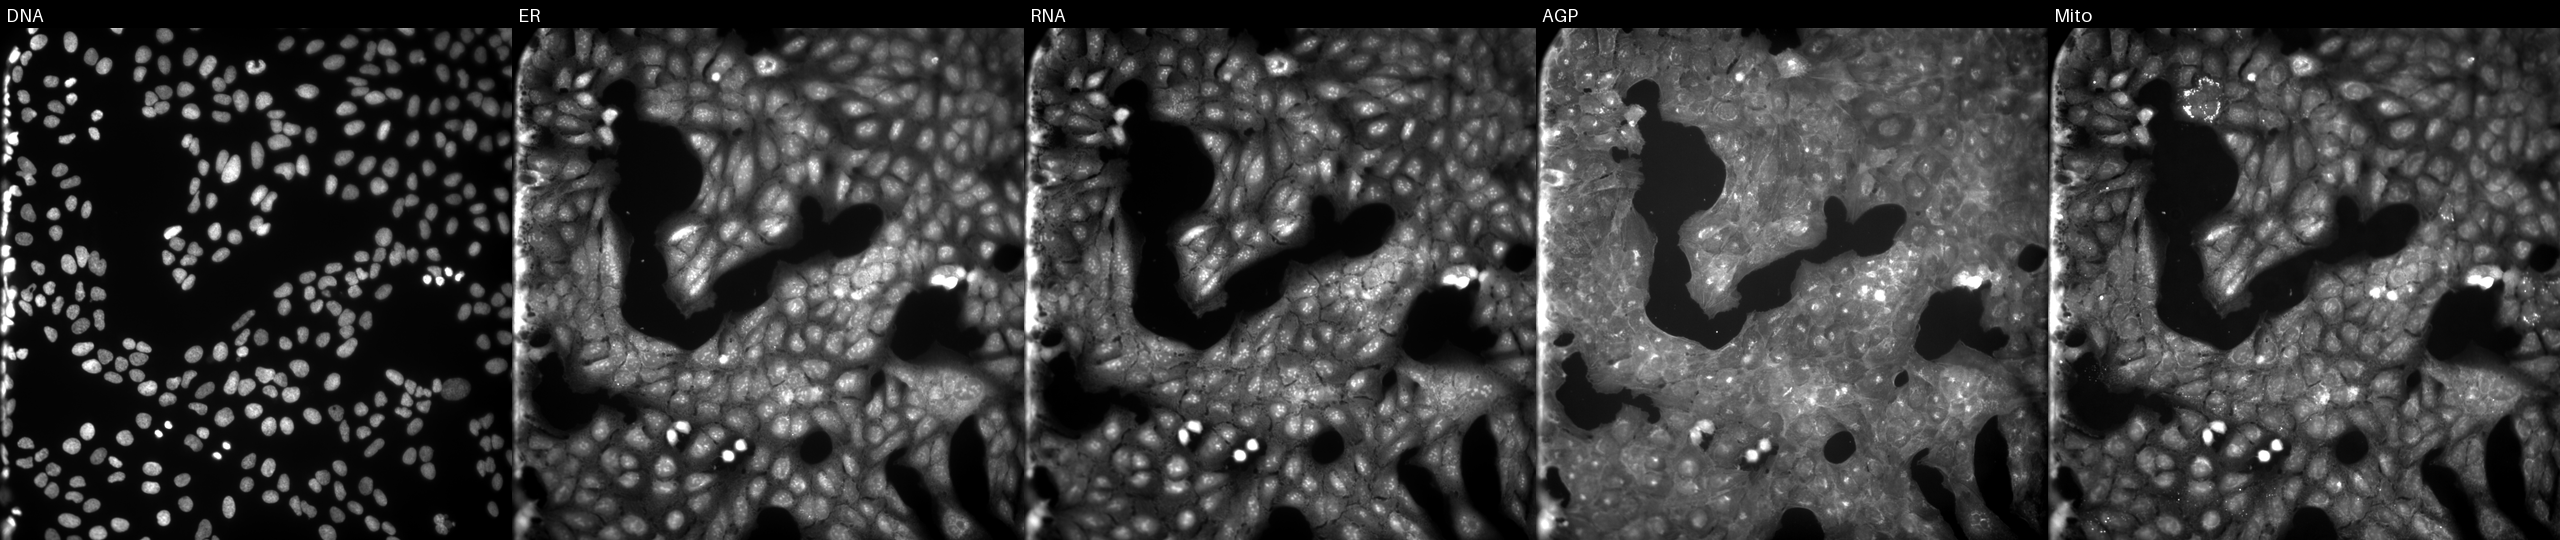
High-content fluorescence microscopy (Cell Painting). Cell line: U2OS. Perturbation: exposed to a small-molecule compound (InChIKey LBSWMZFZOHGDOK-UHFFFAOYSA-N) [SMILES: COC(=O)c1ccc(NC(=O)CN(Cc2ccccc2)S(=O)(=O)c2ccc(Cl)cc2)cc1]. The five panels, left to right, show Hoechst 33342, concanavalin A, SYTO 14, phalloidin and WGA, MitoTracker.